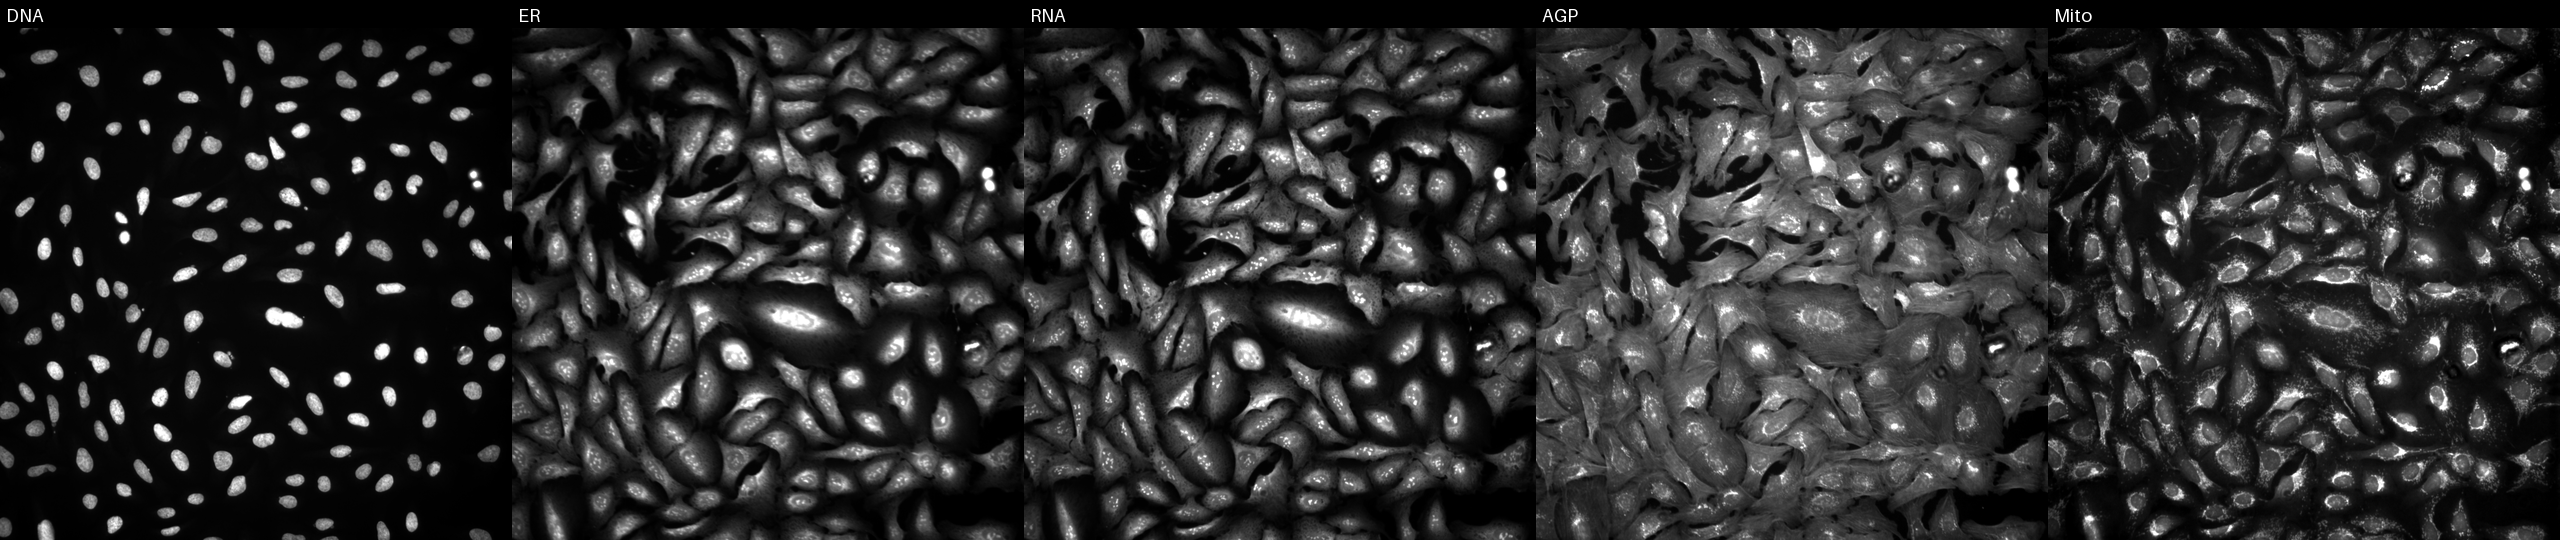
High-content fluorescence microscopy (Cell Painting). Cell line: U2OS. Perturbation: transduced with an ORF construct for DGKA. Panels show, left to right, DNA (nuclei); ER (endoplasmic reticulum); RNA (nucleoli and cytoplasmic RNA); AGP (actin cytoskeleton, Golgi, and plasma membrane); Mito (mitochondria). Source 4, plate BR00123945, well D11.